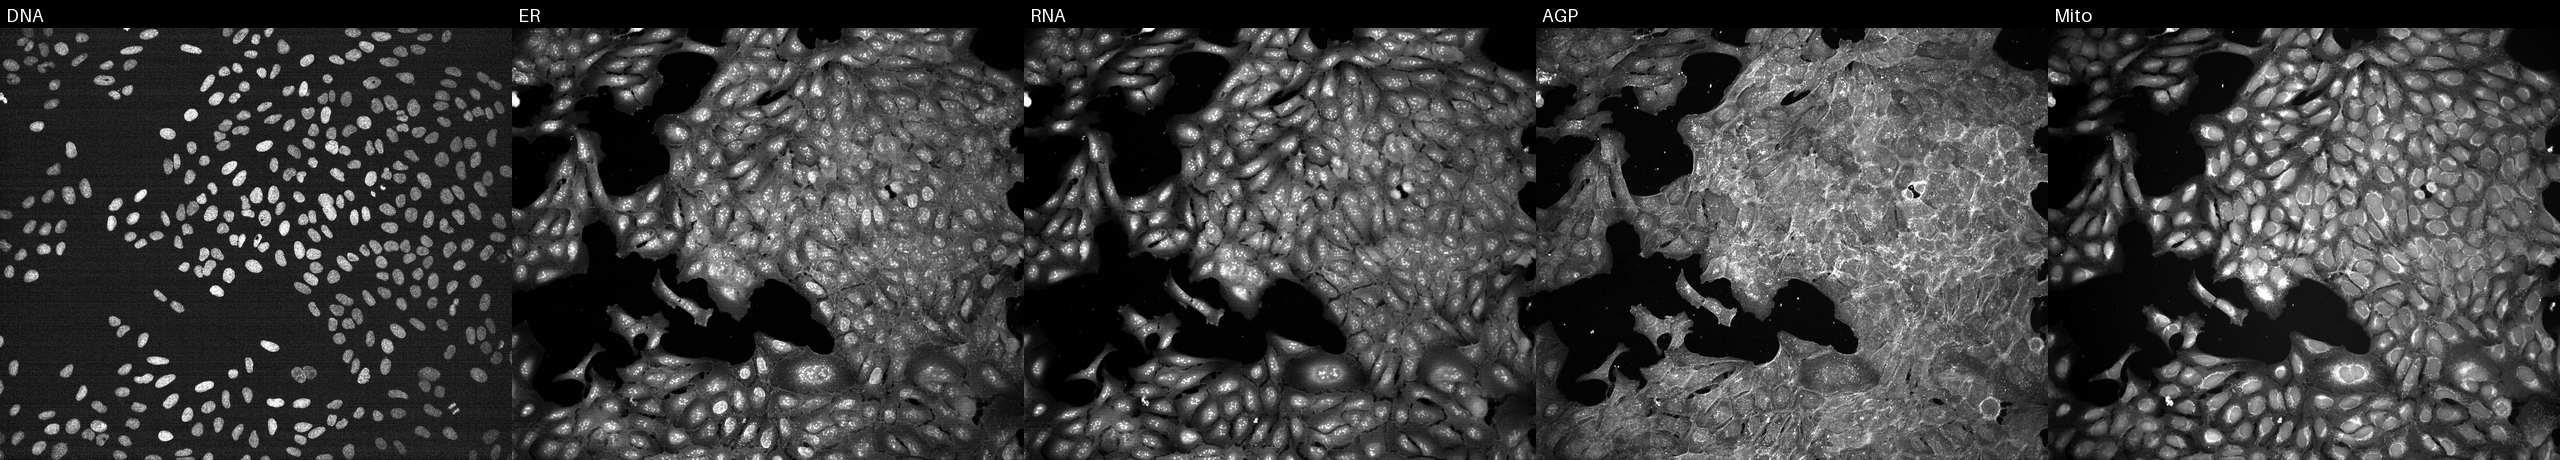
Panels show, left to right, Hoechst 33342, concanavalin A, SYTO 14, phalloidin and WGA, MitoTracker. U2OS osteosarcoma cells exposed to DMSO alone as a negative control. Cell Painting assay, JUMP-CP dataset. Source 7, plate CP1-SC1-25, well E23.